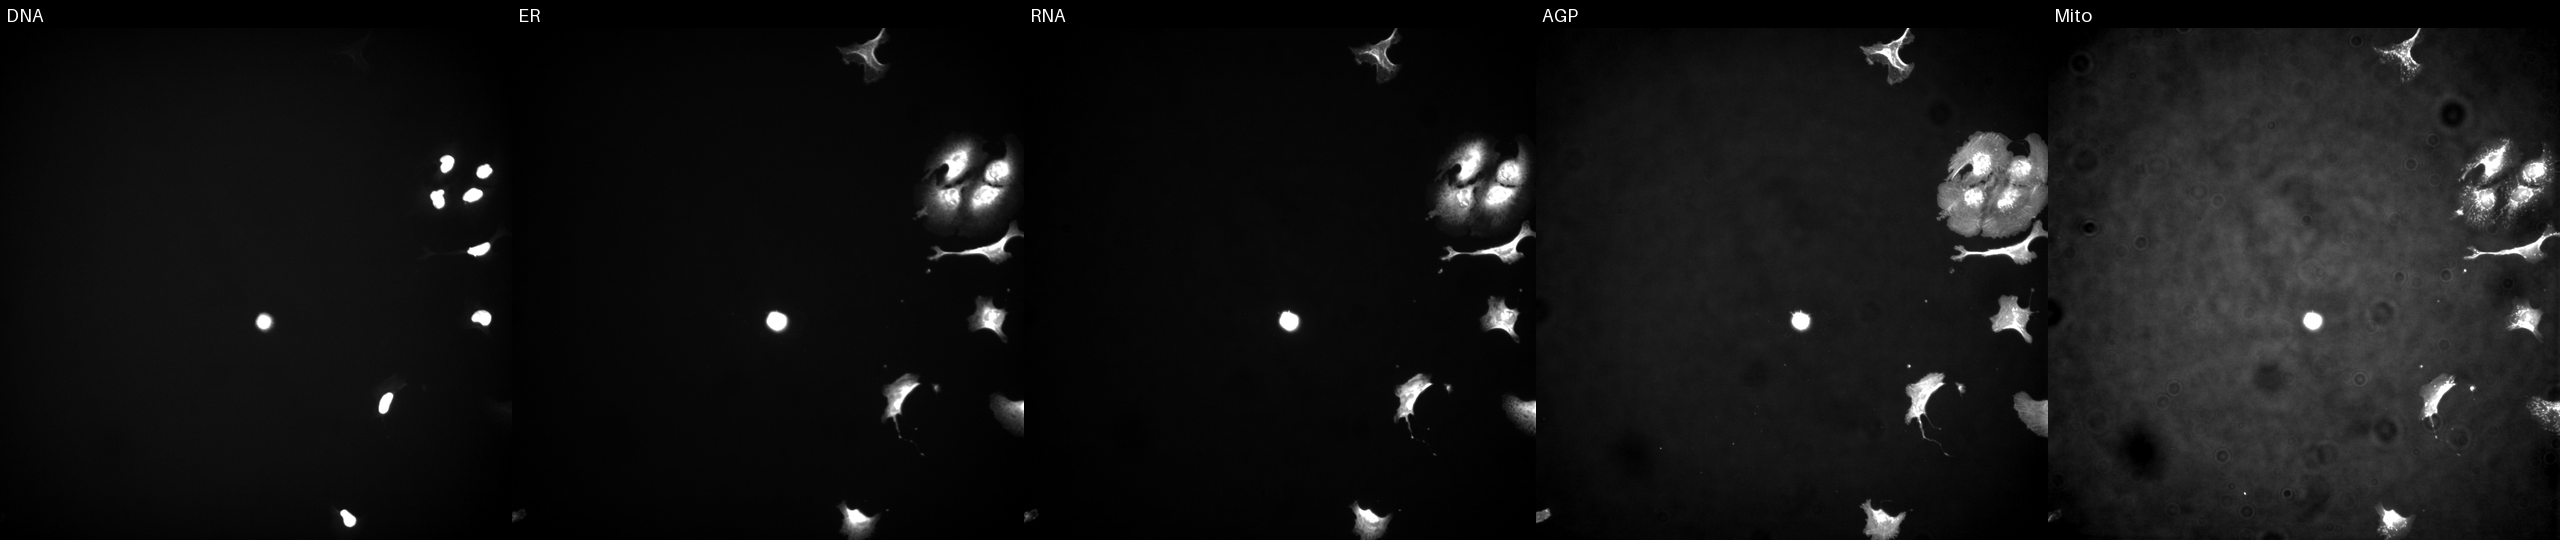
This image strip shows the five Cell Painting channels for a single field of U2OS cells overexpressing FSCN2 via ORF transduction. Panels show, left to right, DNA, ER, RNA, AGP, and Mito.